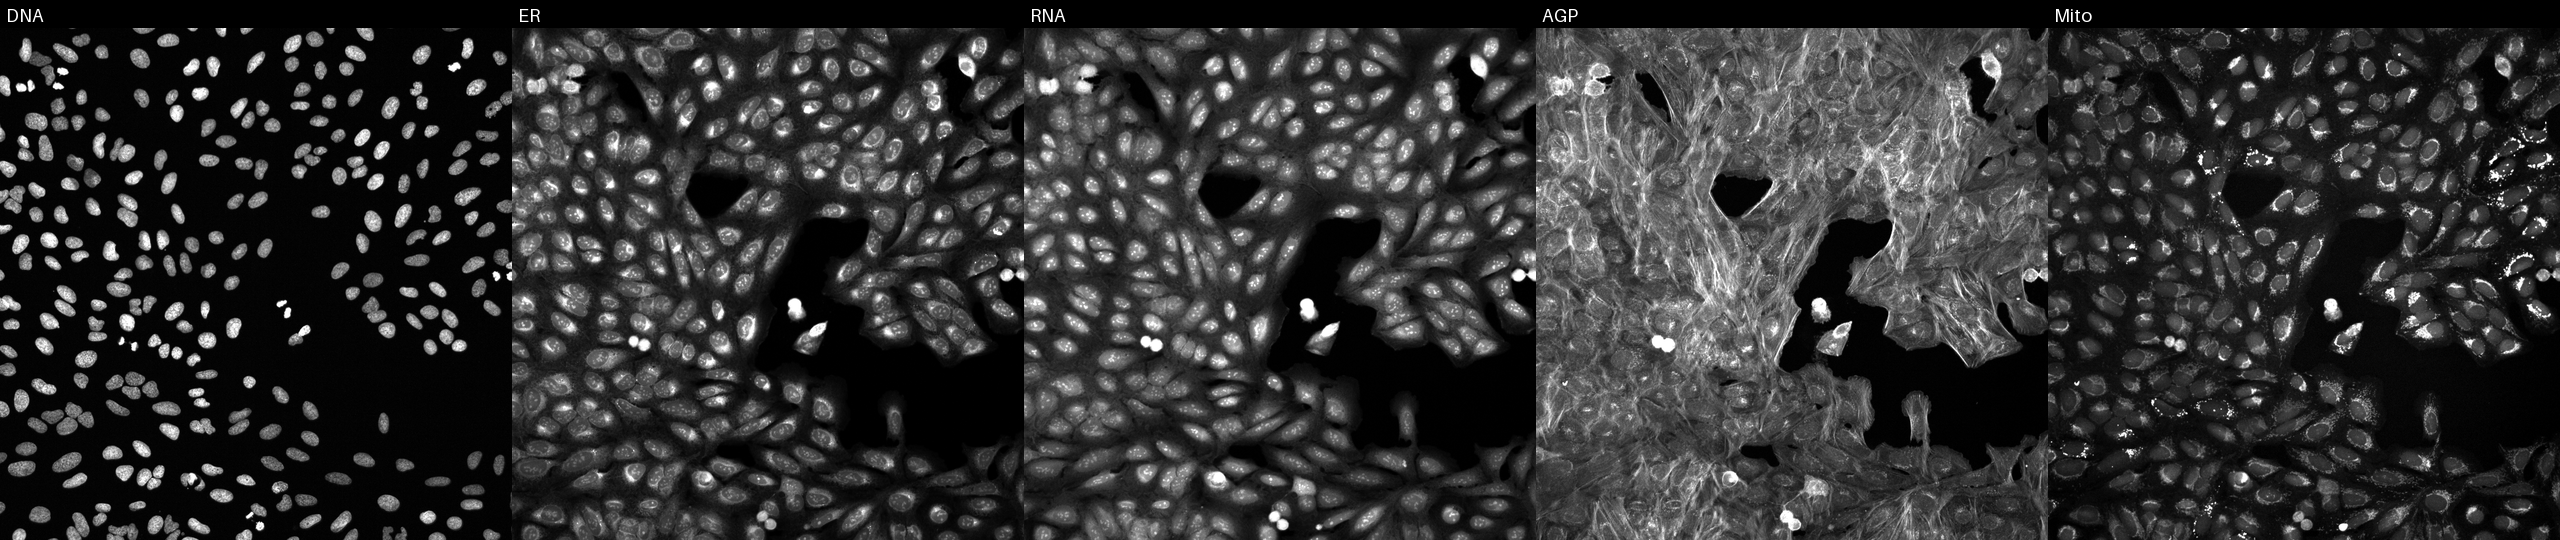
JUMP Cell Painting — TARGET2 plate. U2OS cells perturbed with a small-molecule compound (JUMP id JCP2022_071429). Channels (left→right): Hoechst 33342, concanavalin A, SYTO 14, phalloidin and WGA, MitoTracker. Source 6, plate 110000293093, well A10.